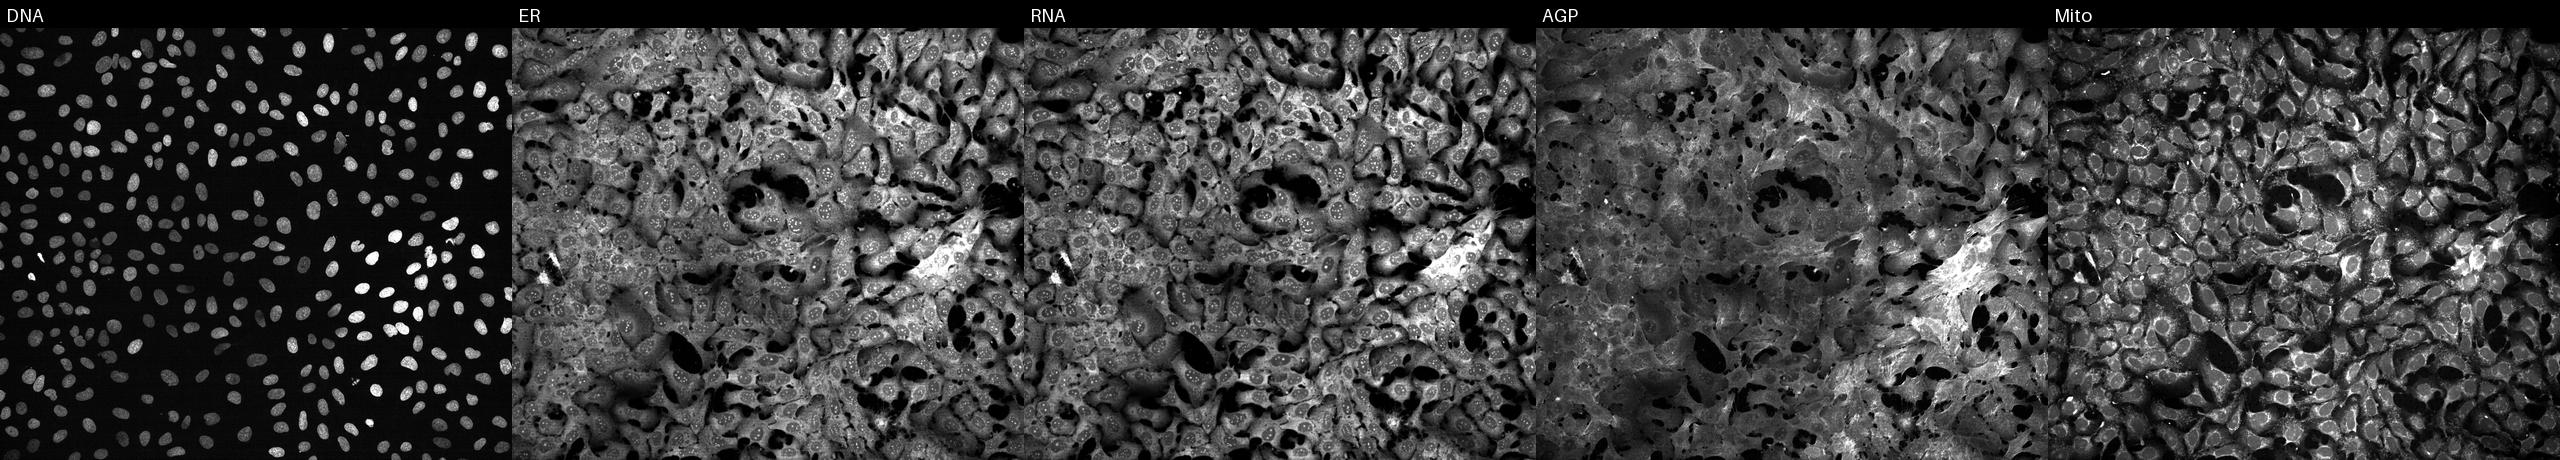
U2OS cells, Cell Painting assay, exposed to the positive-control compound FK-866 (JUMP id JCP2022_046054). Panels show, left to right, Hoechst 33342, concanavalin A, SYTO 14, phalloidin and WGA, MitoTracker. Each panel is percentile-stretched 16-bit fluorescence.